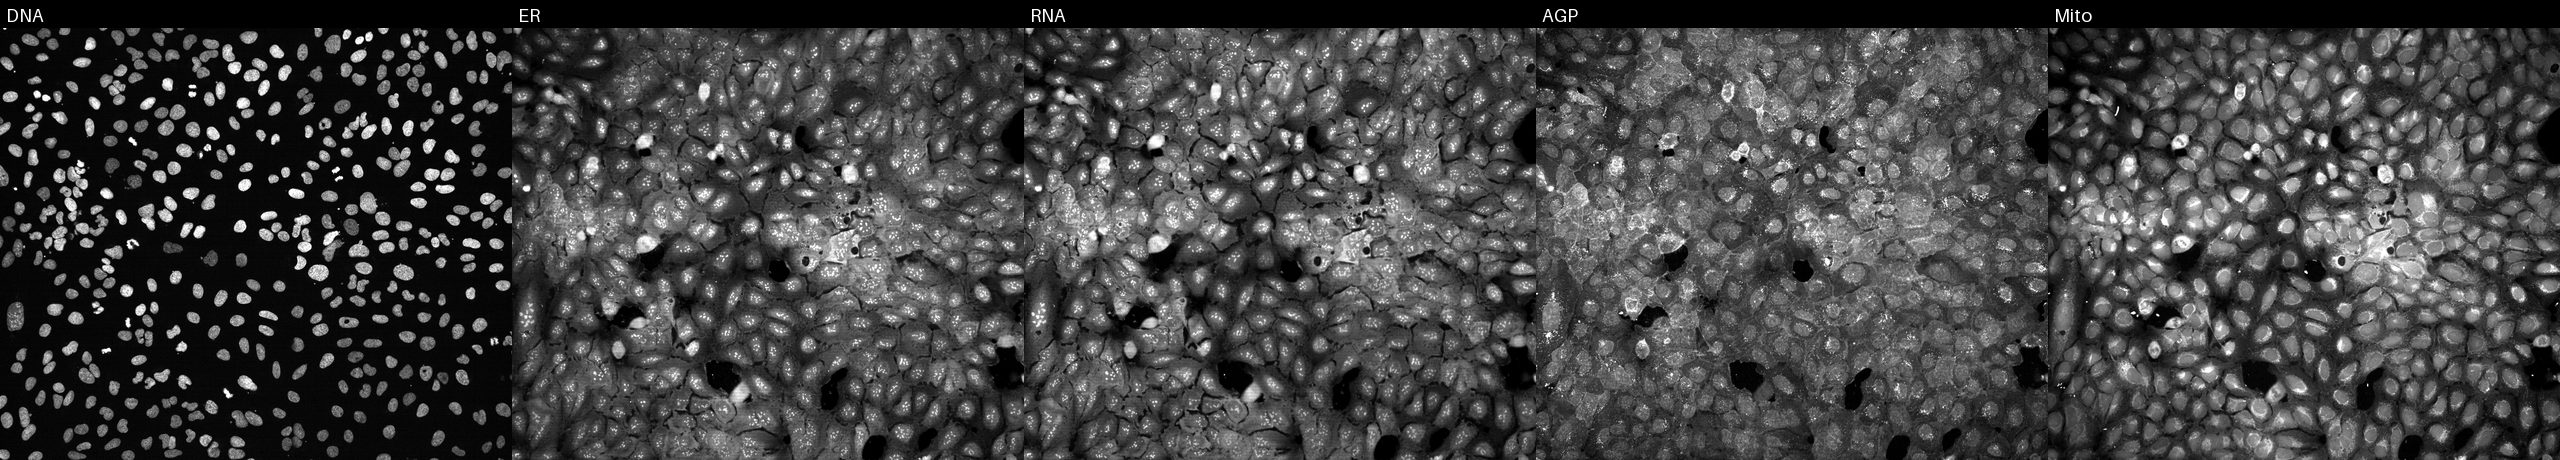
JUMP Cell Painting — CRISPR plate. U2OS cells following CRISPR knockout of ADCY5. Channels (left→right): DNA (nuclei); ER (endoplasmic reticulum); RNA (nucleoli and cytoplasmic RNA); AGP (actin cytoskeleton, Golgi, and plasma membrane); Mito (mitochondria). Source 13, plate CP-CC9-R1-01, well G11.